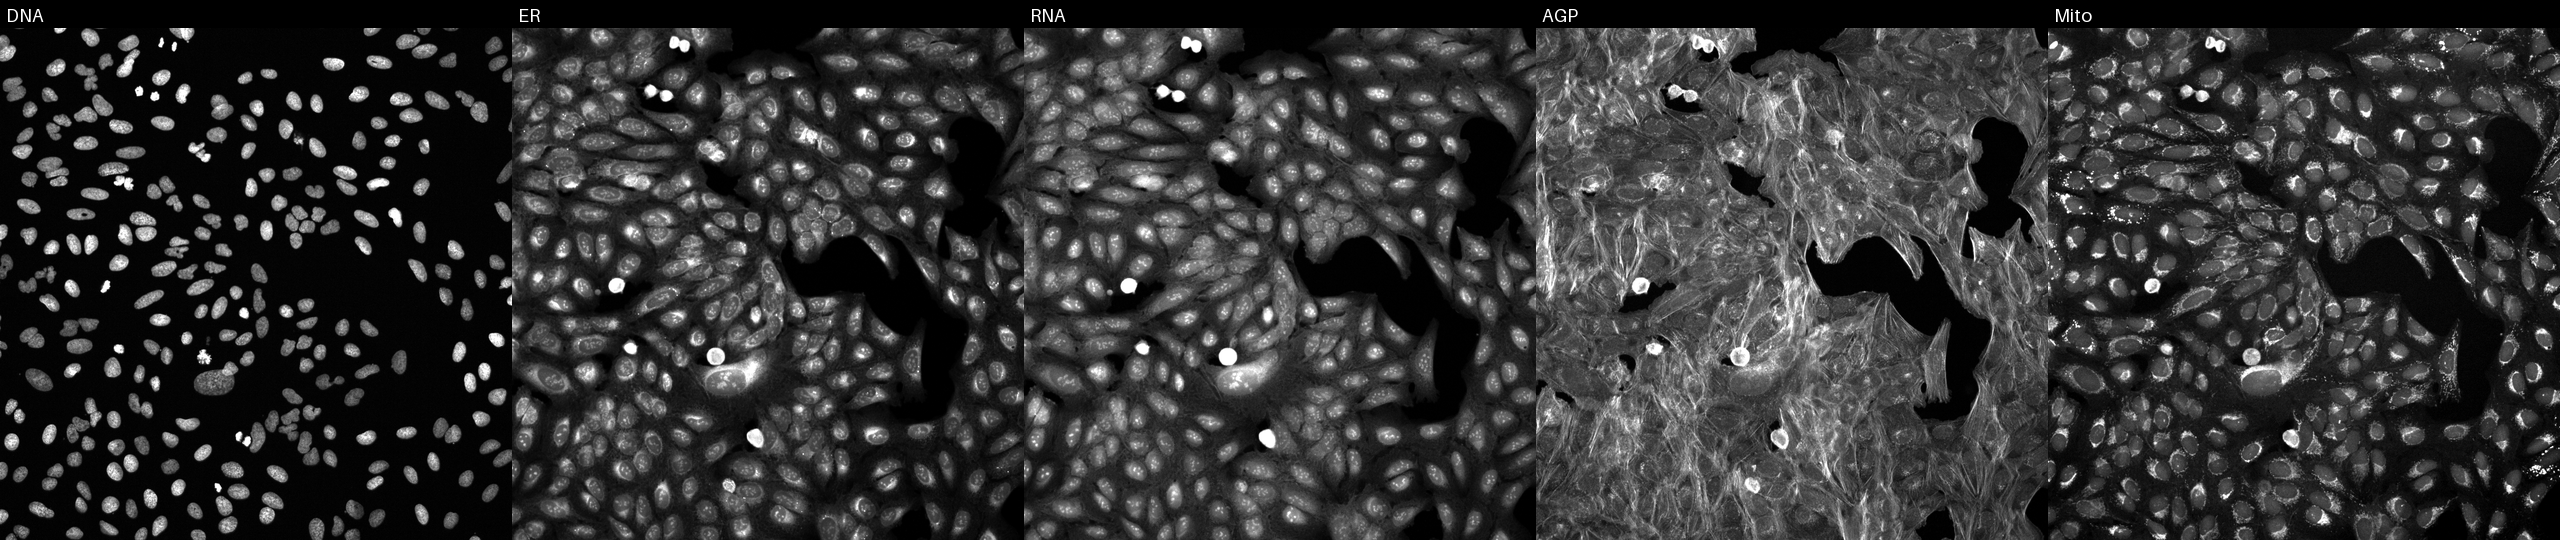
The five panels, left to right, show DNA (nuclei); ER (endoplasmic reticulum); RNA (nucleoli and cytoplasmic RNA); AGP (actin cytoskeleton, Golgi, and plasma membrane); Mito (mitochondria). U2OS osteosarcoma cells treated with a small-molecule compound (InChIKey OUFSXNBRUUBMFT-UHFFFAOYSA-N). Cell Painting assay, JUMP-CP dataset.